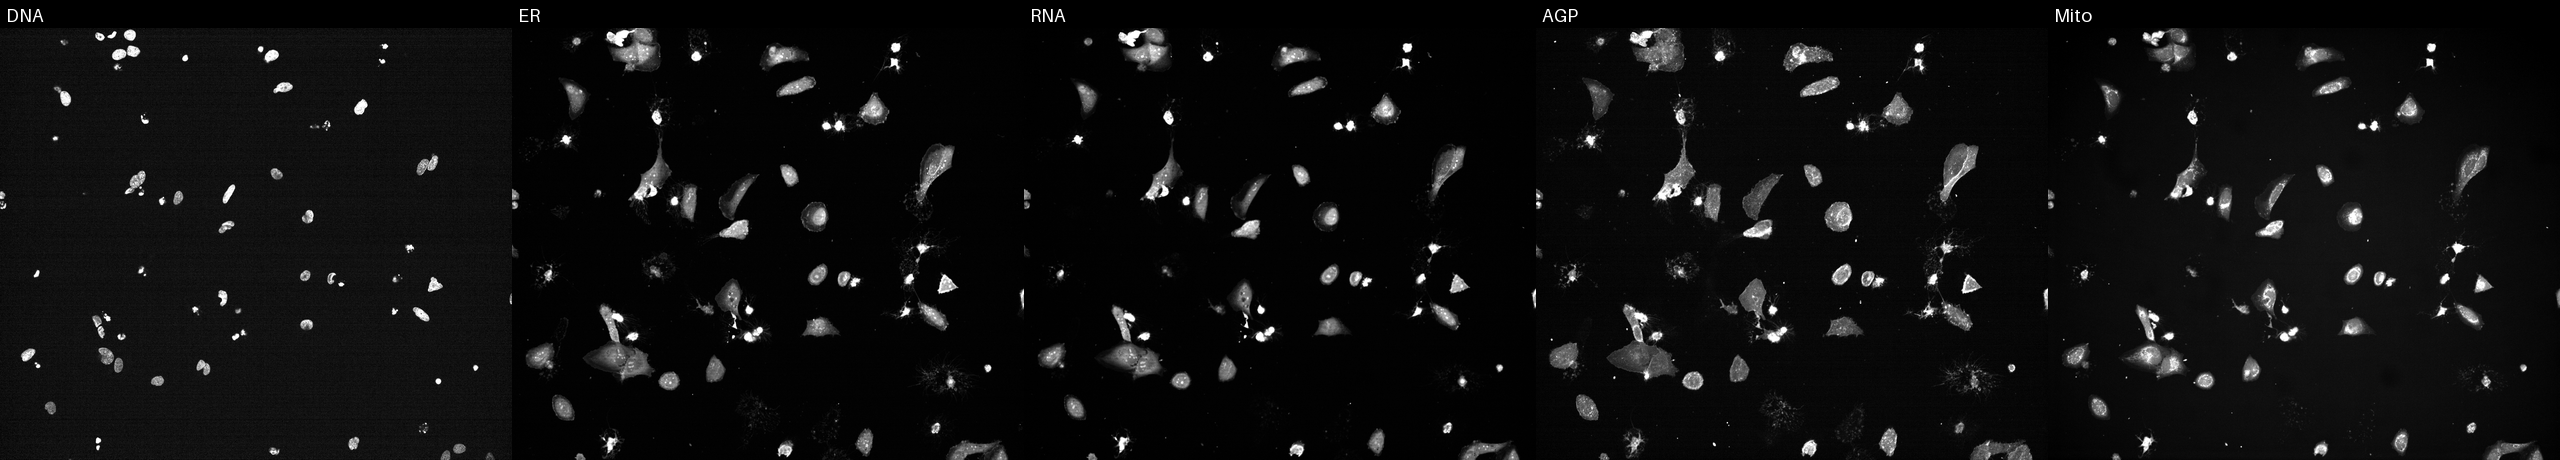
U2OS cells, Cell Painting assay, perturbed with a small-molecule compound (InChIKey AYCPARAPKDAOEN-UHFFFAOYSA-N). Channels (left→right): Hoechst 33342, concanavalin A, SYTO 14, phalloidin and WGA, MitoTracker. Each panel is percentile-stretched 16-bit fluorescence.